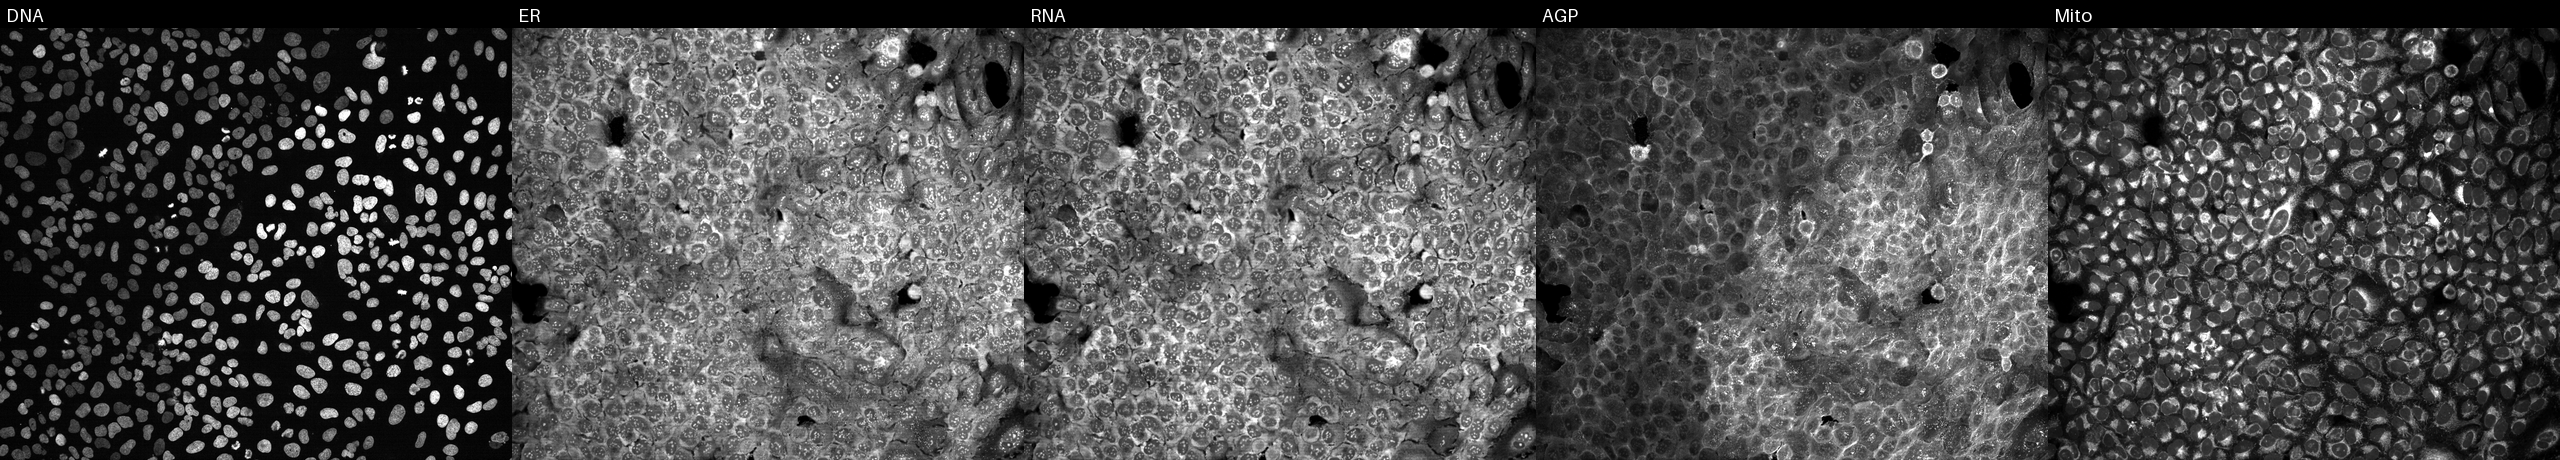
This image strip shows the five Cell Painting channels for a single field of U2OS cells exposed to the positive-control compound aloxistatin (JUMP id JCP2022_085227). Panels show, left to right, DNA, ER, RNA, AGP, and Mito. Source 13, plate CP-CC9-R6-19, well E24.